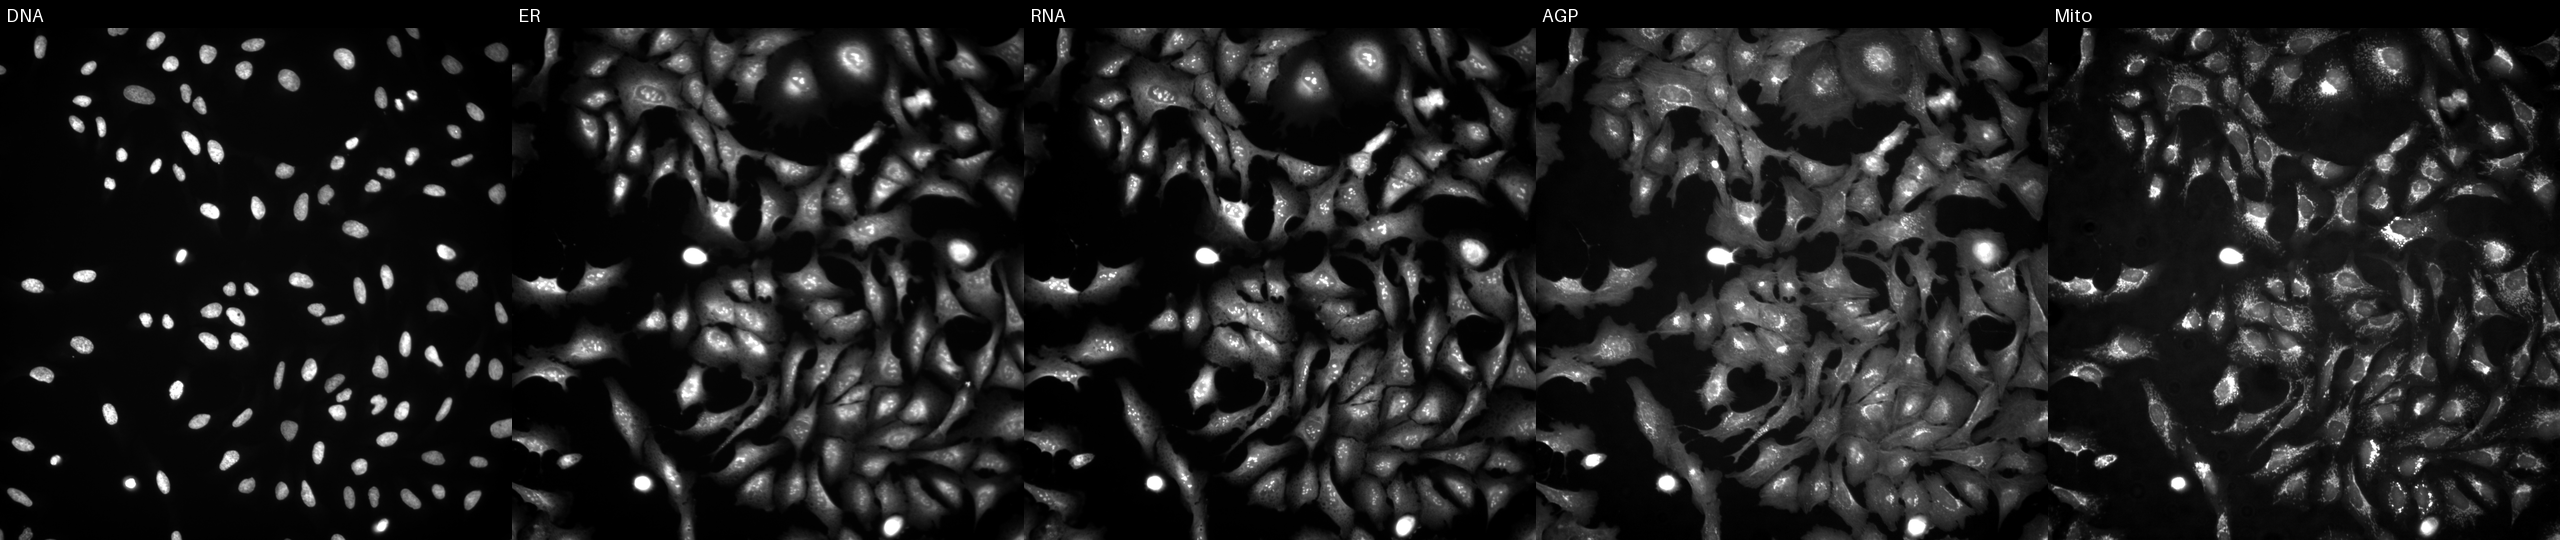
Five-channel Cell Painting image of U2OS cells transduced with an ORF construct for DDX19A (JUMP id JCP2022_903355). Panels show, left to right, Hoechst 33342, concanavalin A, SYTO 14, phalloidin and WGA, MitoTracker.